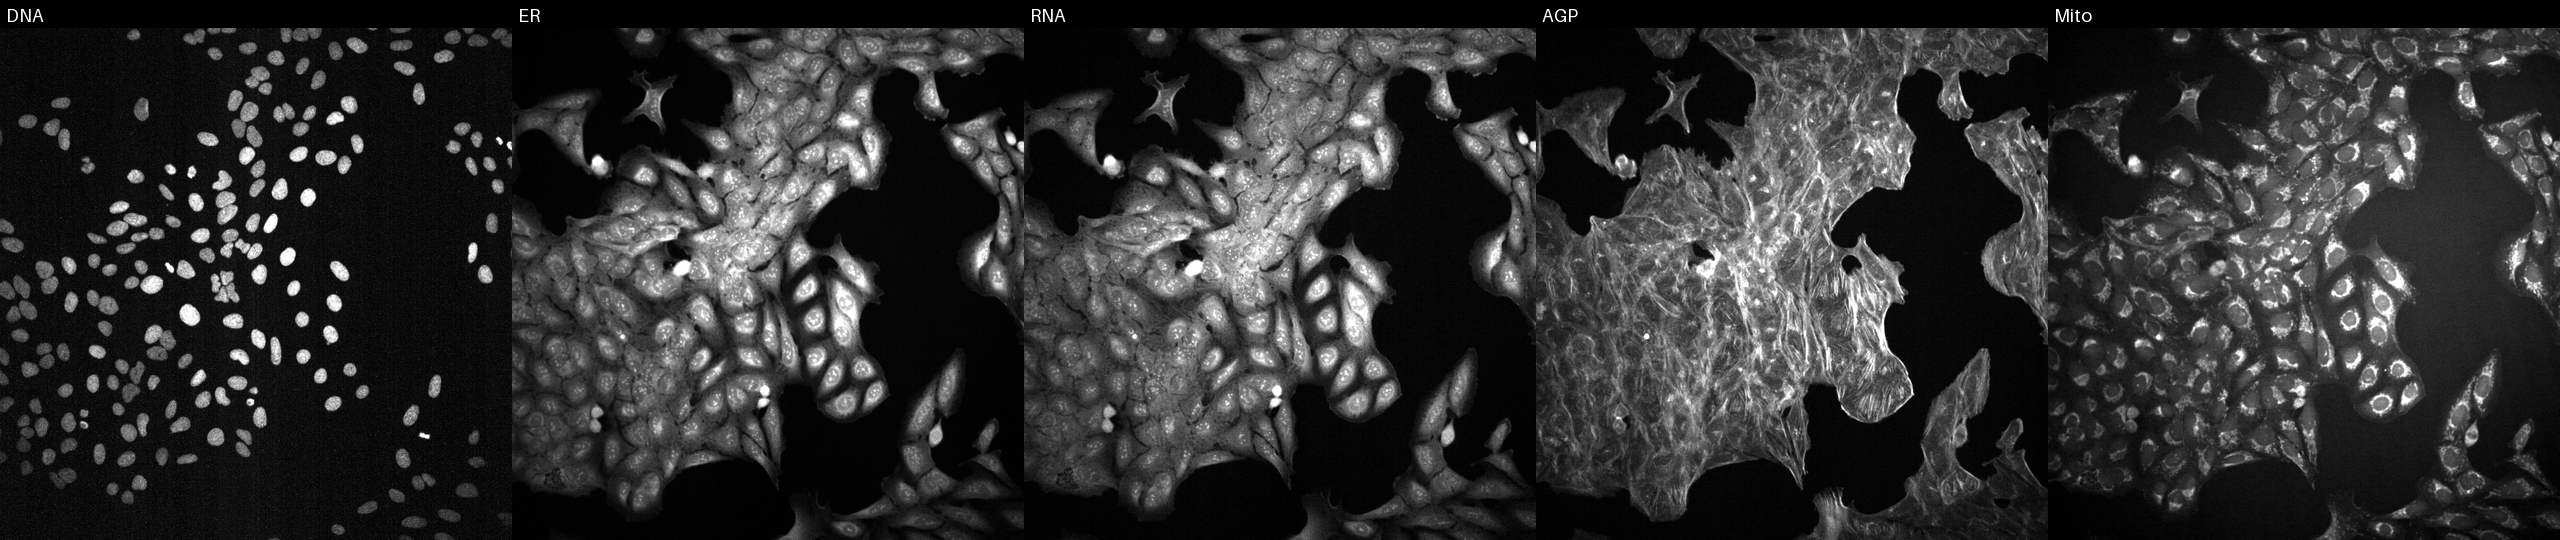
High-content fluorescence microscopy (Cell Painting). Cell line: U2OS. Perturbation: exposed to a small-molecule compound (InChIKey LLIFMNUXGDHTRO-UHFFFAOYSA-N) [SMILES: Cc1noc(-c2ccc(CSCCC(=O)O)cc2)c1NC(=O)OC(C)c1ccccc1Cl]. Panels show, left to right, DNA, ER, RNA, AGP, and Mito.